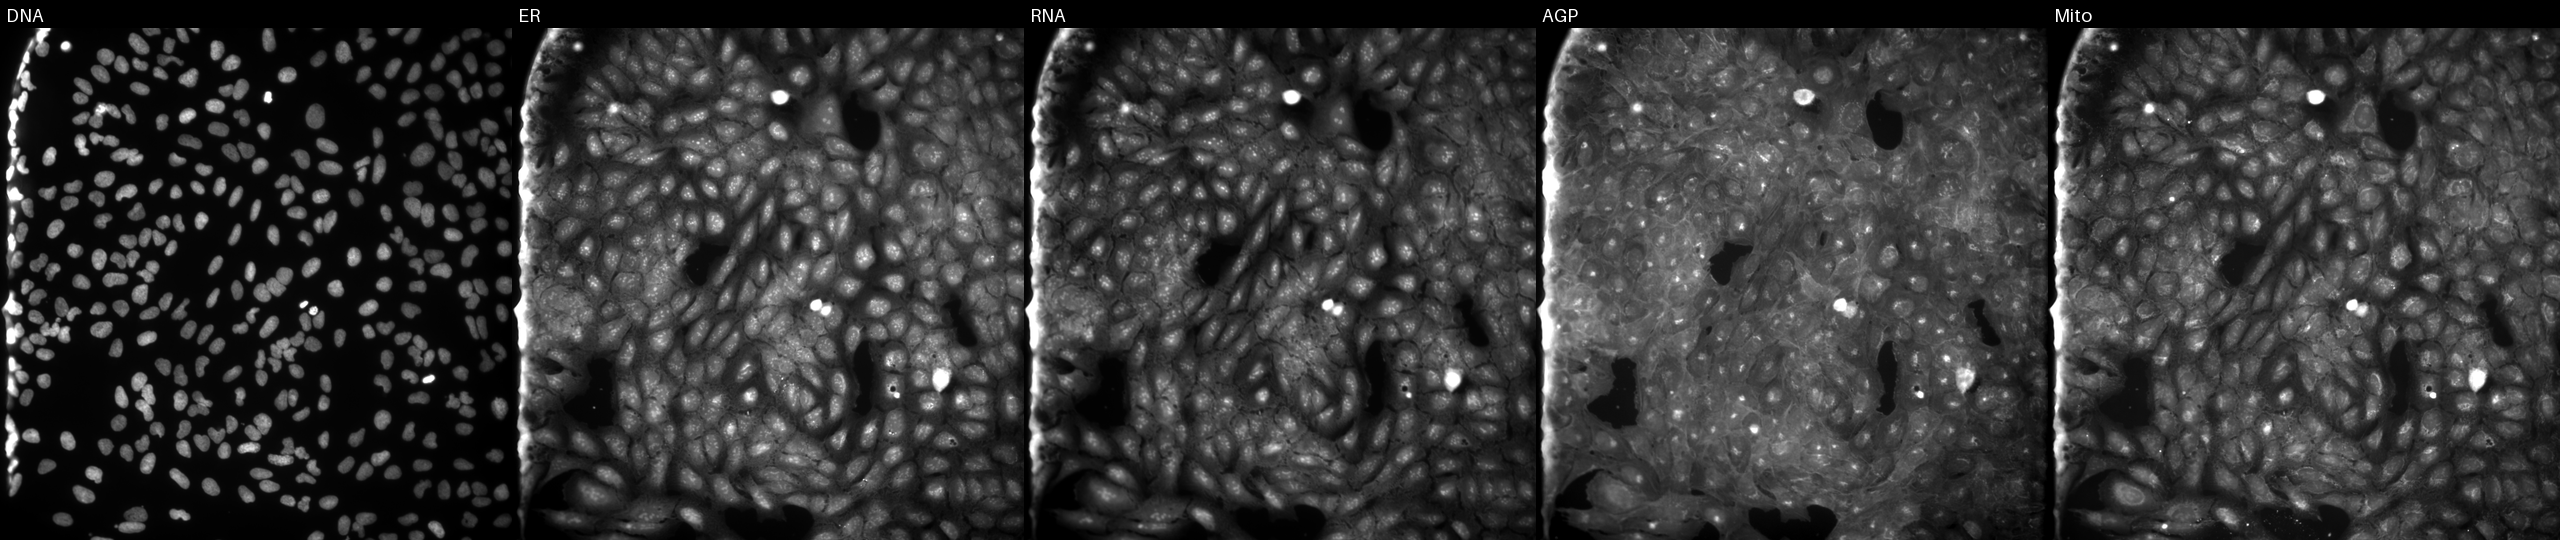
JUMP Cell Painting — COMPOUND plate. U2OS cells perturbed with a small-molecule compound (InChIKey ZJWYVTVSSGLRAJ-UHFFFAOYSA-N) [SMILES: Cc1ncc([N+](=O)[O-])n1CC(=O)Nc1ccc2c(c1)OCO2] (JUMP id JCP2022_113794). The five panels, left to right, show Hoechst 33342, concanavalin A, SYTO 14, phalloidin and WGA, MitoTracker. Source 9, plate GR00003382, well Q05.